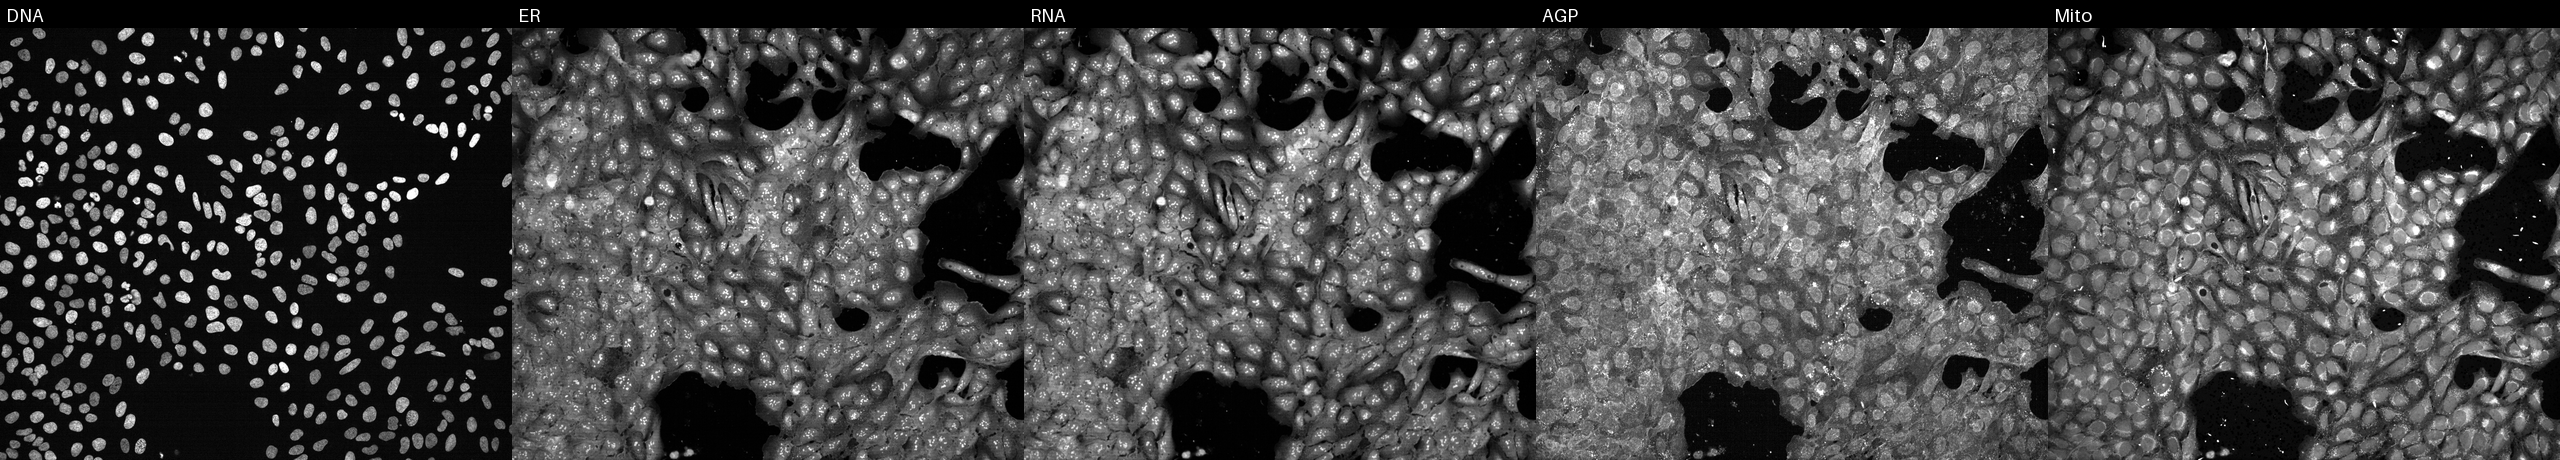
High-content fluorescence microscopy (Cell Painting). Cell line: U2OS. Perturbation: exposed to the positive-control compound quinidine. Panels show, left to right, Hoechst 33342, concanavalin A, SYTO 14, phalloidin and WGA, MitoTracker.